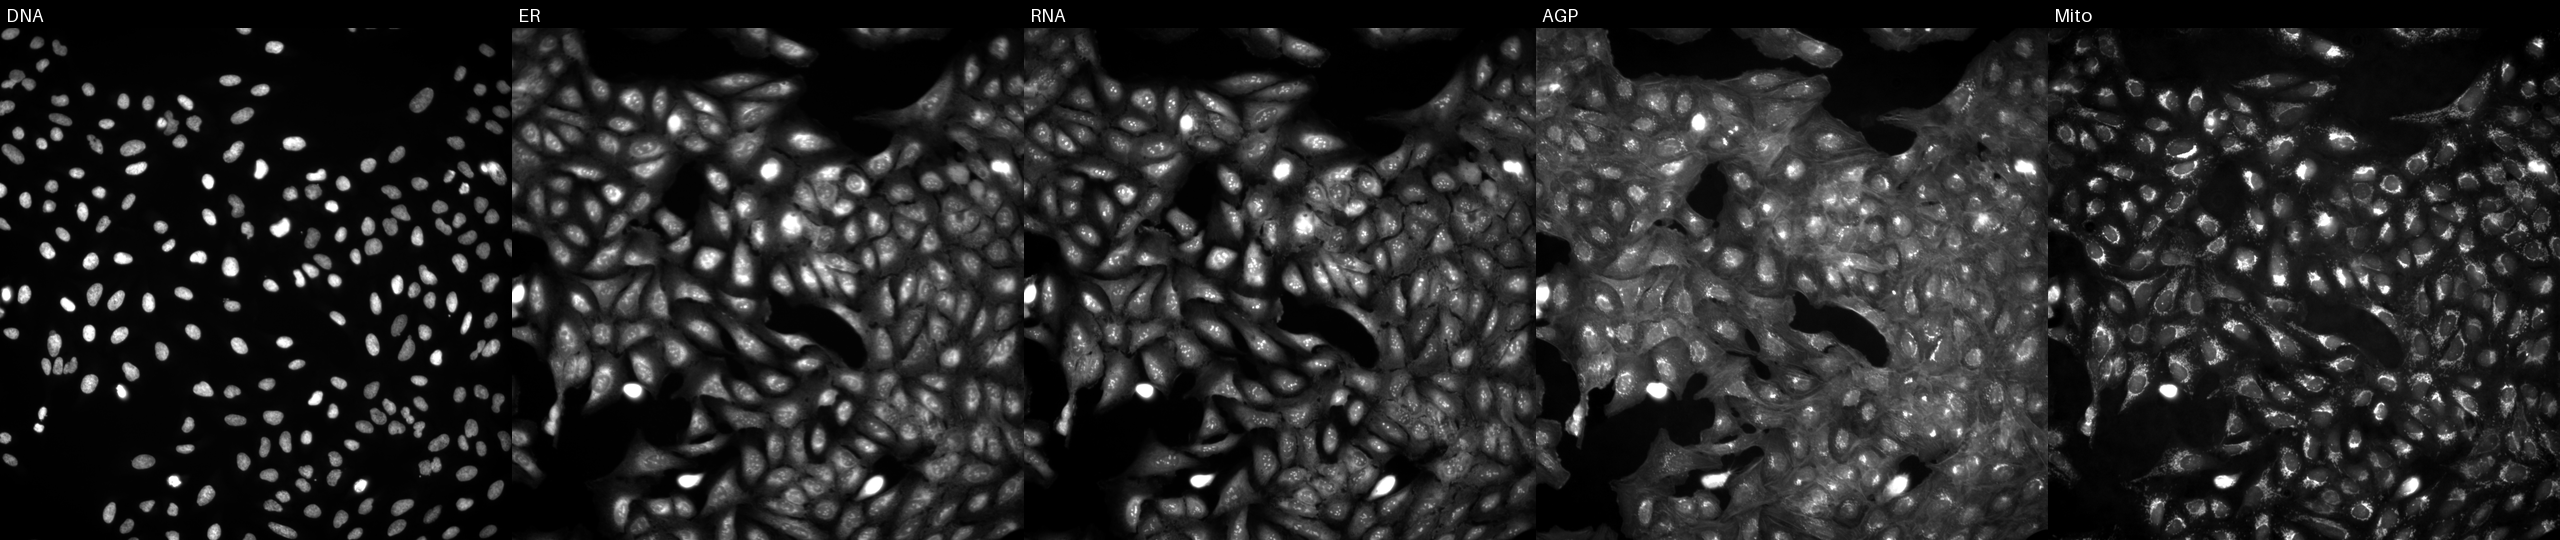
High-content fluorescence microscopy (Cell Painting). Cell line: U2OS. Perturbation: untreated (empty-well control) (JUMP id JCP2022_999999). From left to right: DNA, ER, RNA, AGP, and Mito.